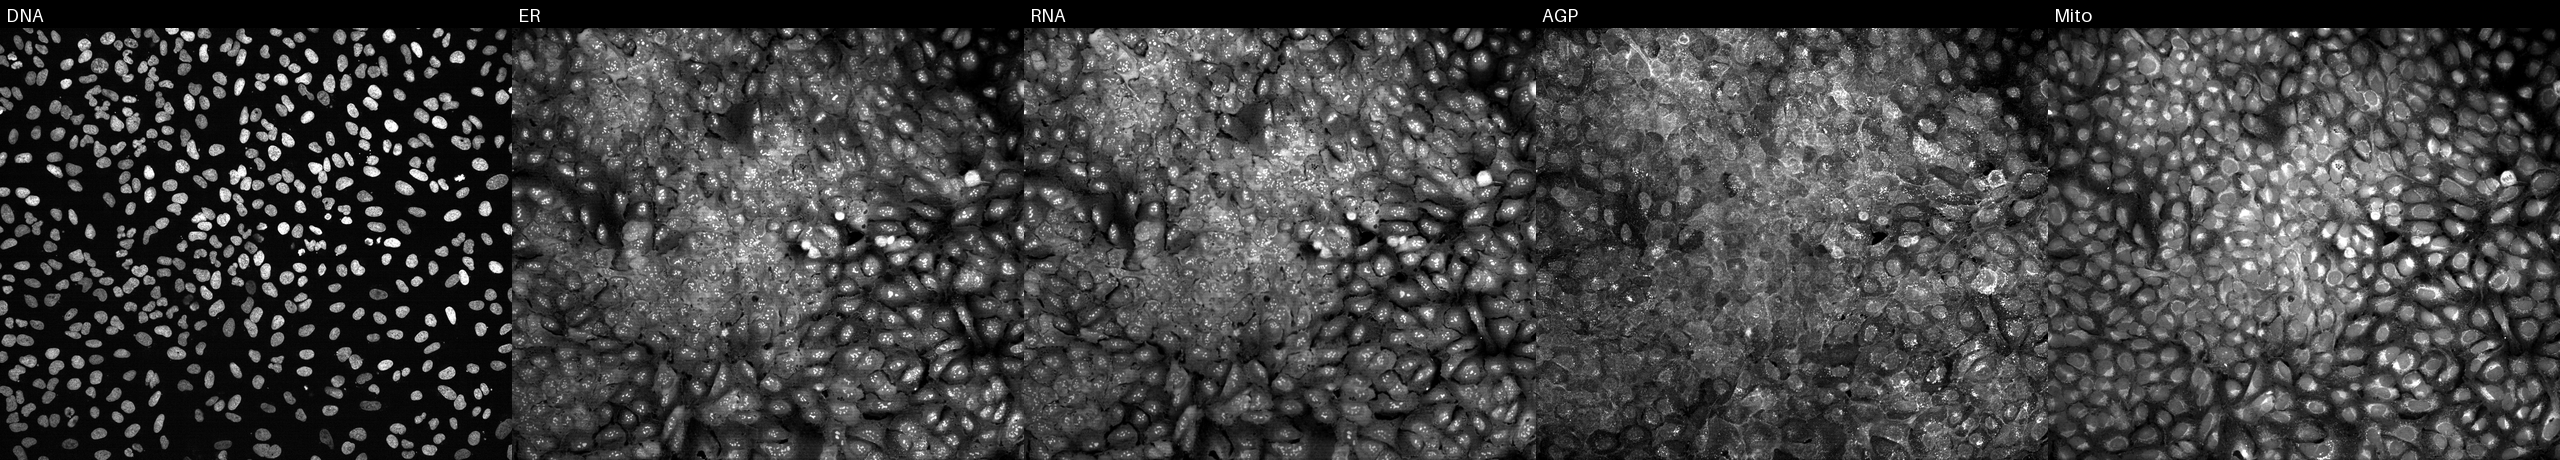
Panels show, left to right, DNA, ER, RNA, AGP, and Mito. U2OS osteosarcoma cells CRISPR-edited to disrupt GTPBP1. Cell Painting assay, JUMP-CP dataset.